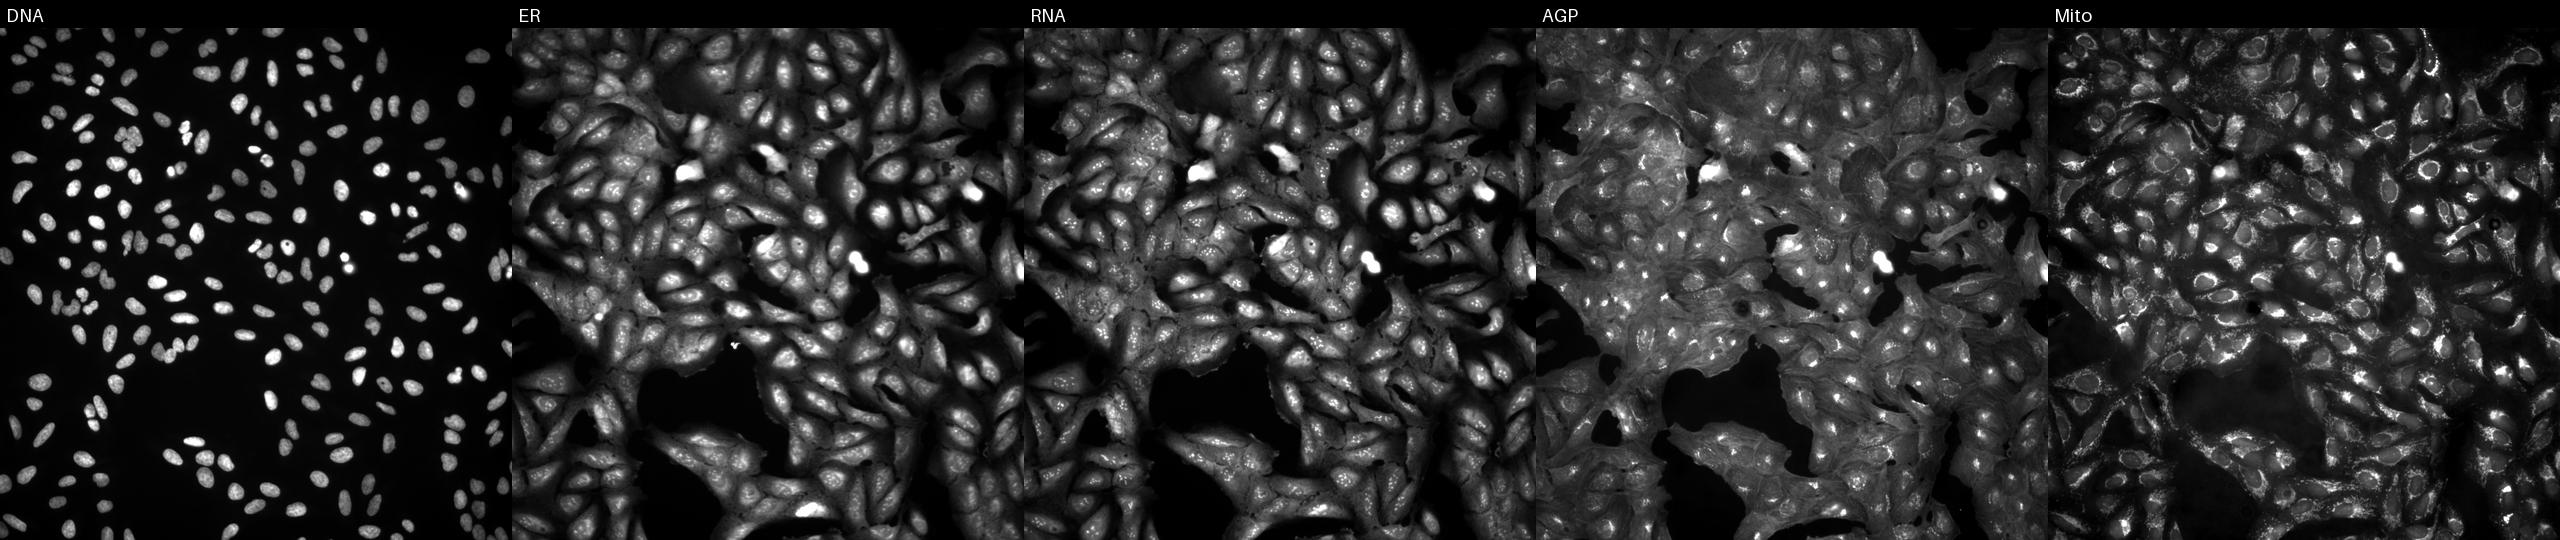
Panels show, left to right, DNA, ER, RNA, AGP, and Mito. U2OS osteosarcoma cells untreated (empty-well control). Cell Painting assay, JUMP-CP dataset.